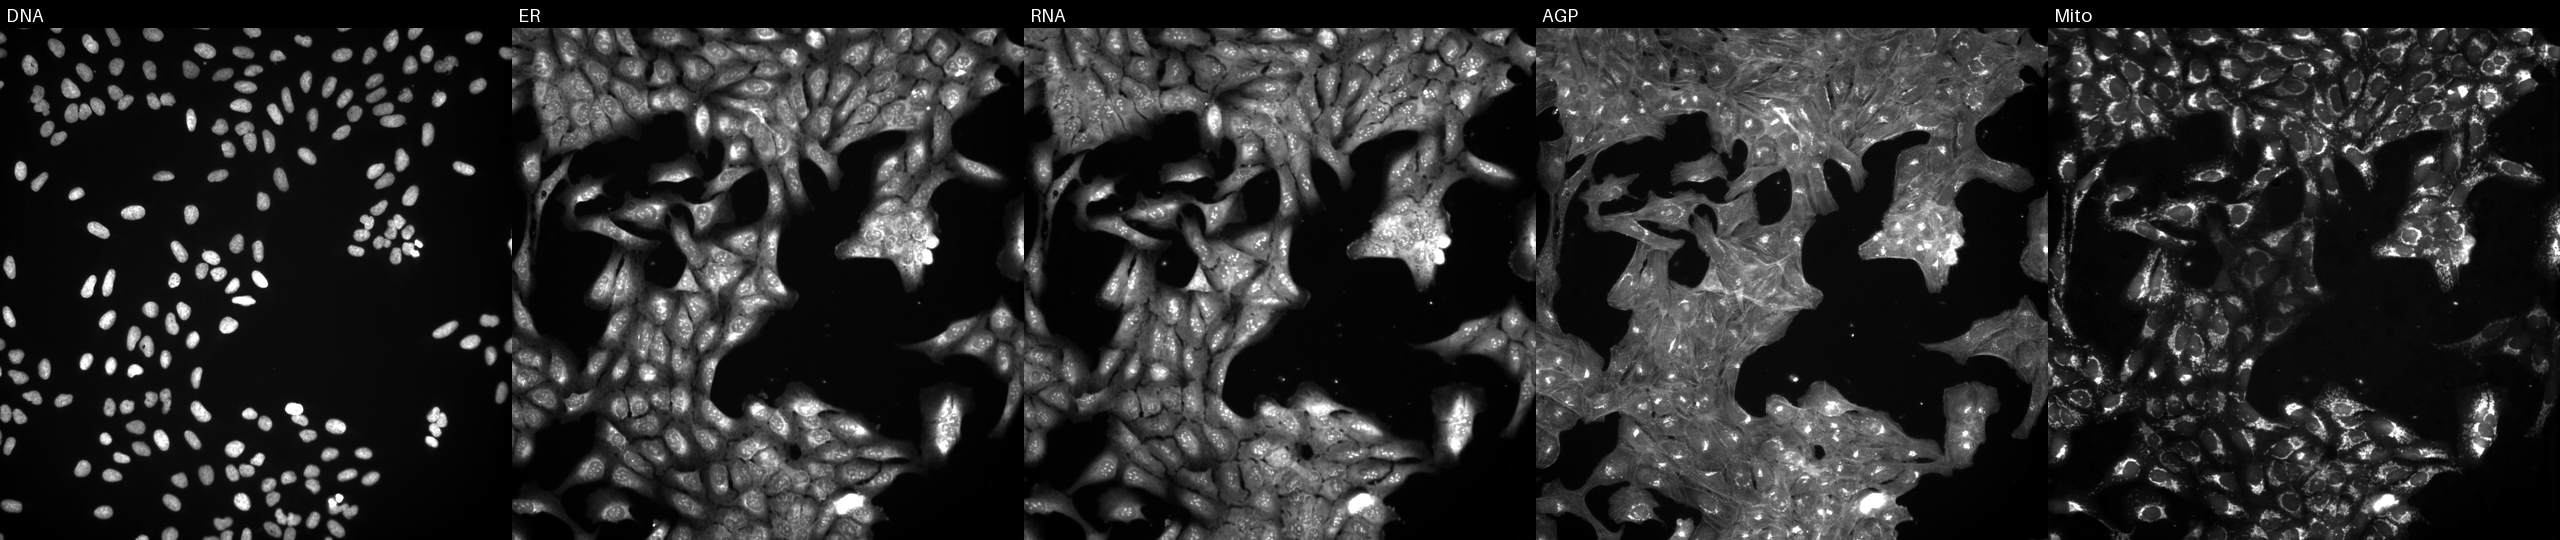
U2OS cells, Cell Painting assay, treated with a small-molecule compound (InChIKey QHDBHOYMLOEZDX-UHFFFAOYSA-N) (JUMP id JCP2022_073407). The five panels, left to right, show DNA (nuclei); ER (endoplasmic reticulum); RNA (nucleoli and cytoplasmic RNA); AGP (actin cytoskeleton, Golgi, and plasma membrane); Mito (mitochondria). Each panel is percentile-stretched 16-bit fluorescence. Source 3, plate BR5867b3, well J07.